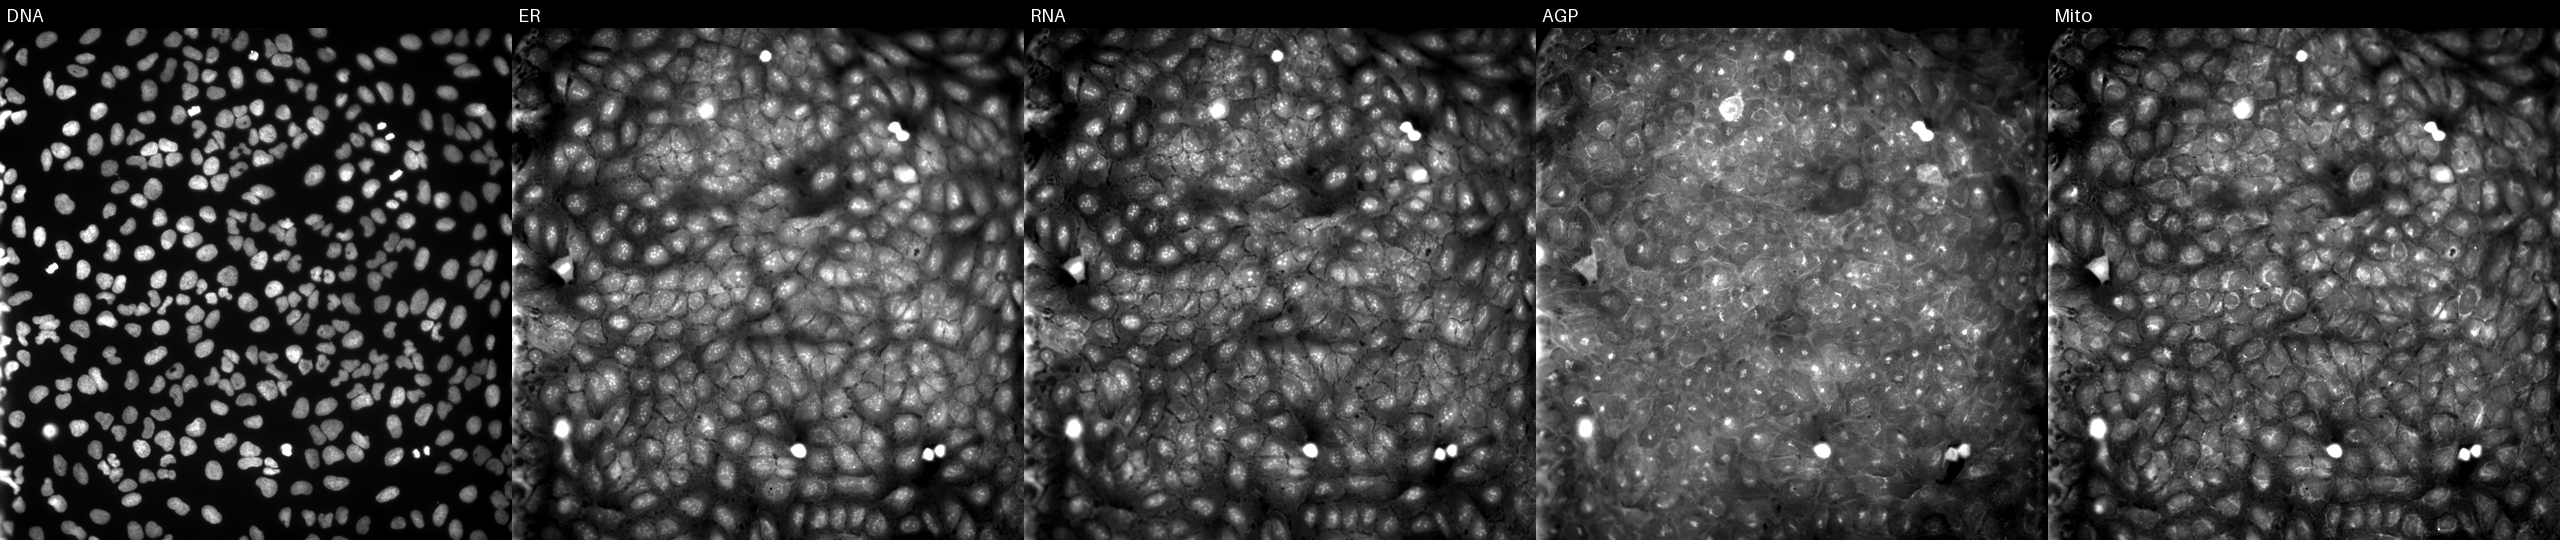
The five panels, left to right, show DNA (nuclei); ER (endoplasmic reticulum); RNA (nucleoli and cytoplasmic RNA); AGP (actin cytoskeleton, Golgi, and plasma membrane); Mito (mitochondria). U2OS osteosarcoma cells exposed to a small-molecule compound (InChIKey UBMIKLUSHCSWBA-UHFFFAOYSA-N) (JUMP id JCP2022_088120). Cell Painting assay, JUMP-CP dataset.